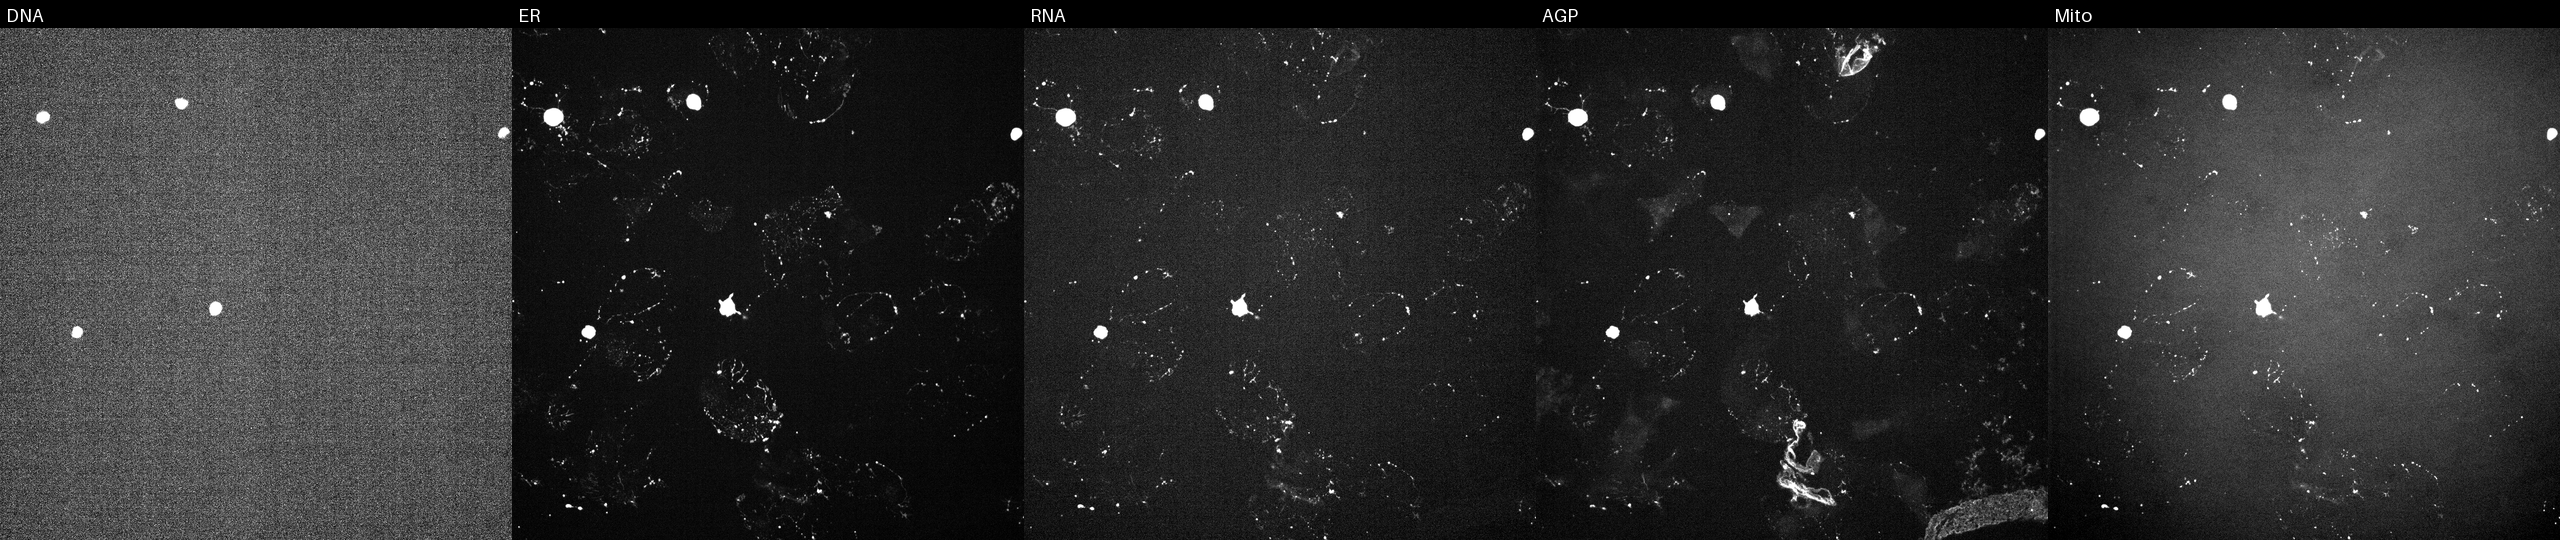
Five-channel Cell Painting image of U2OS cells perturbed with a small-molecule compound (InChIKey PKCYYPHSCUSQDK-UHFFFAOYSA-N). From left to right: Hoechst 33342, concanavalin A, SYTO 14, phalloidin and WGA, MitoTracker. Source 6, plate 110000294901, well G18.